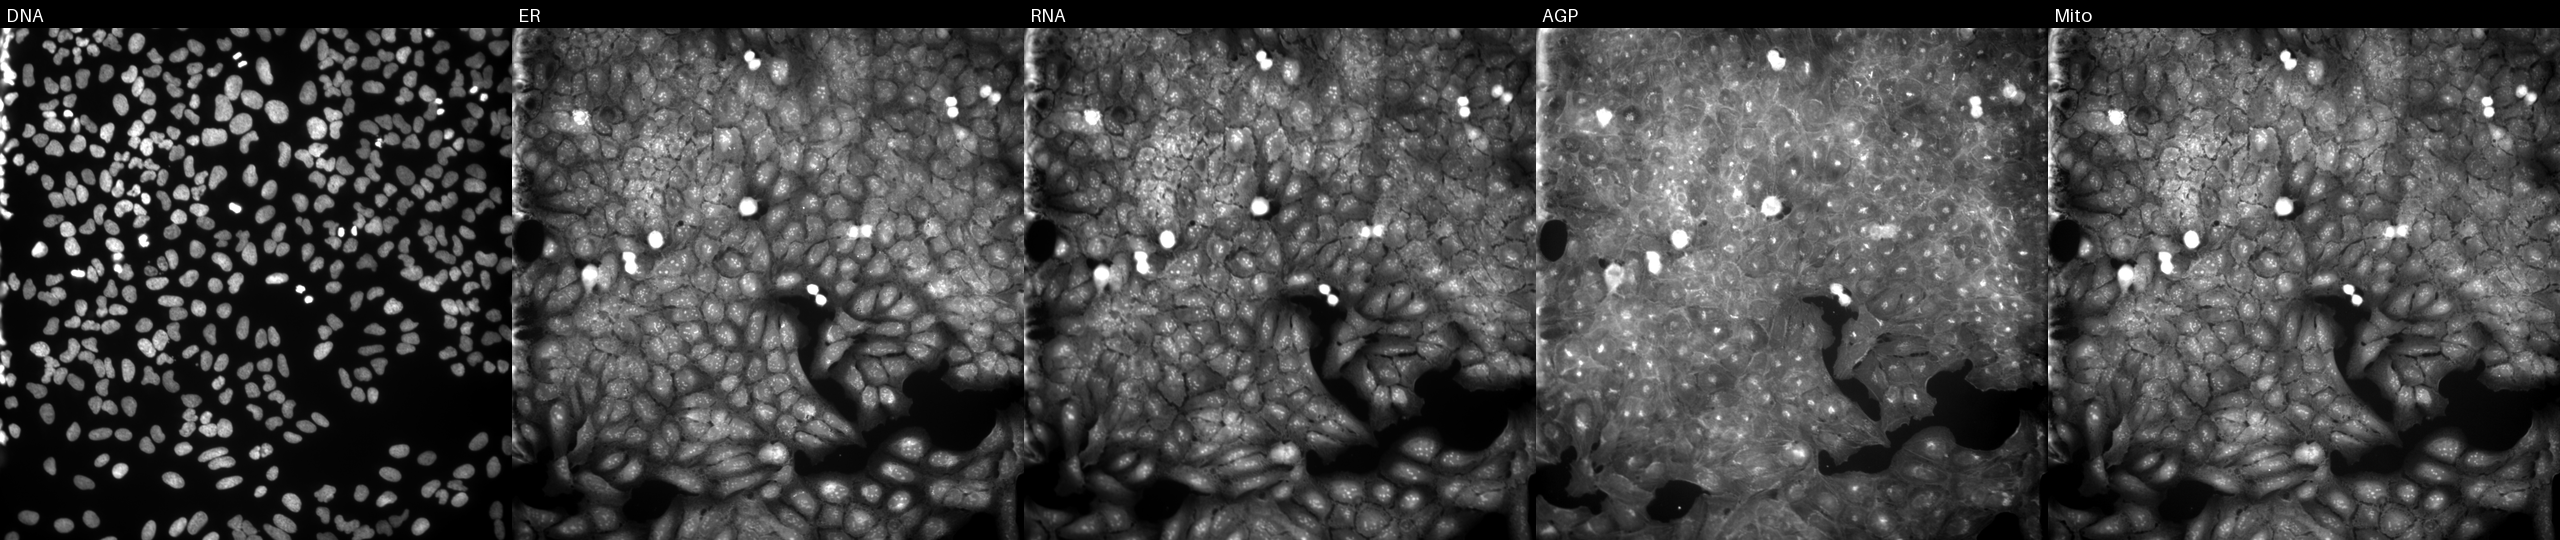
This image strip shows the five Cell Painting channels for a single field of U2OS cells exposed to a small-molecule compound (InChIKey SOMXFBIWWVVOST-UHFFFAOYSA-N) (JUMP id JCP2022_084591). From left to right: DNA, ER, RNA, AGP, and Mito.